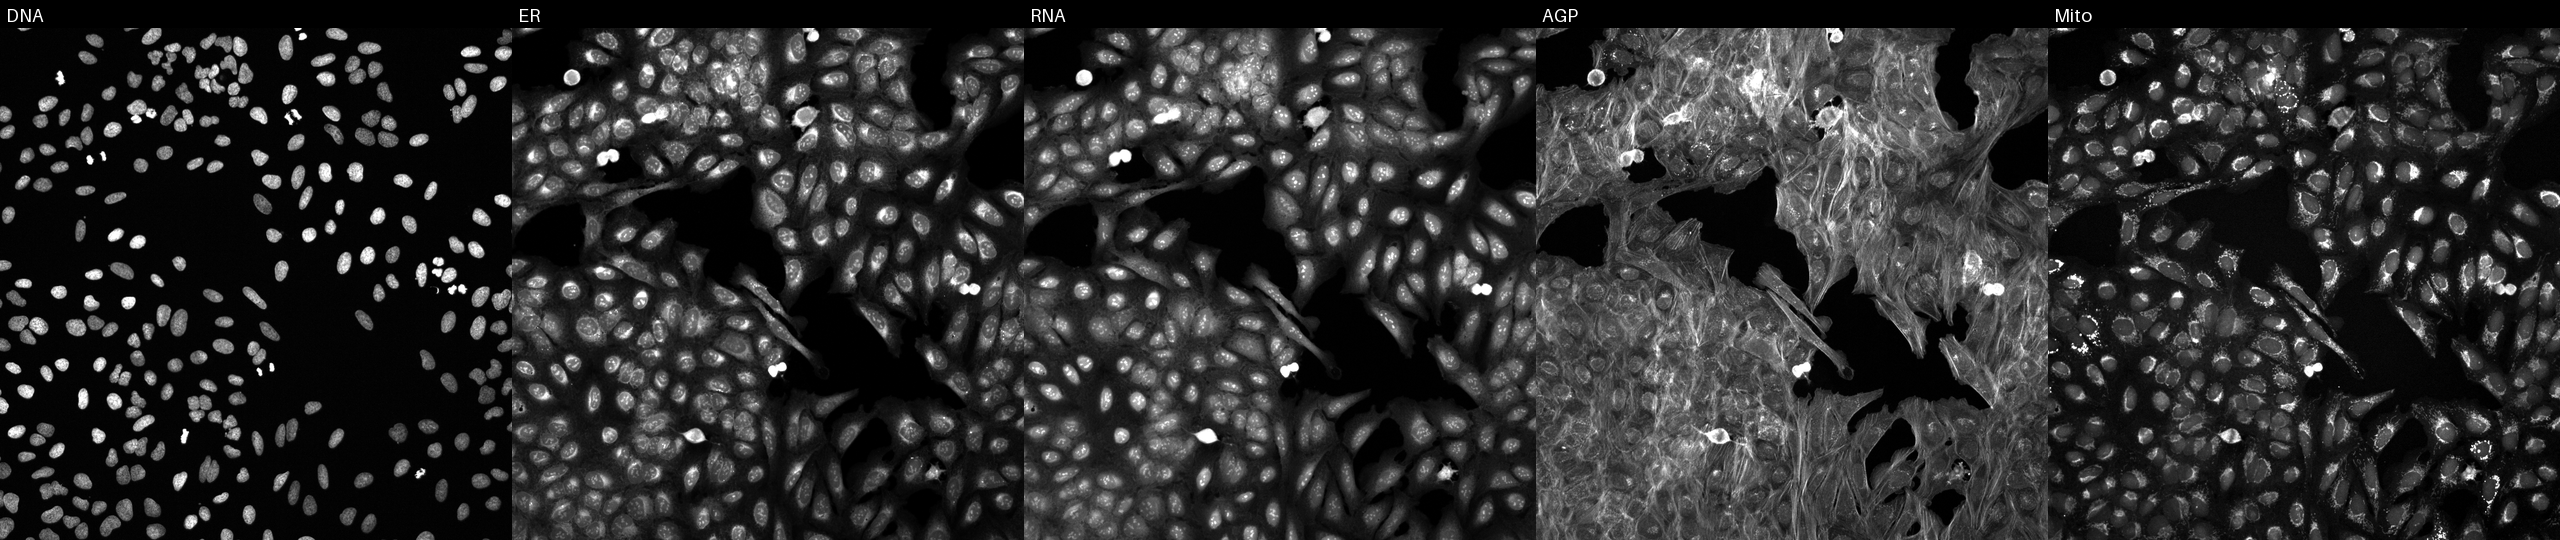
Five-channel Cell Painting image of U2OS cells treated with DMSO vehicle only (negative control). The five panels, left to right, show Hoechst 33342, concanavalin A, SYTO 14, phalloidin and WGA, MitoTracker. Source 6, plate 110000293083, well A23.